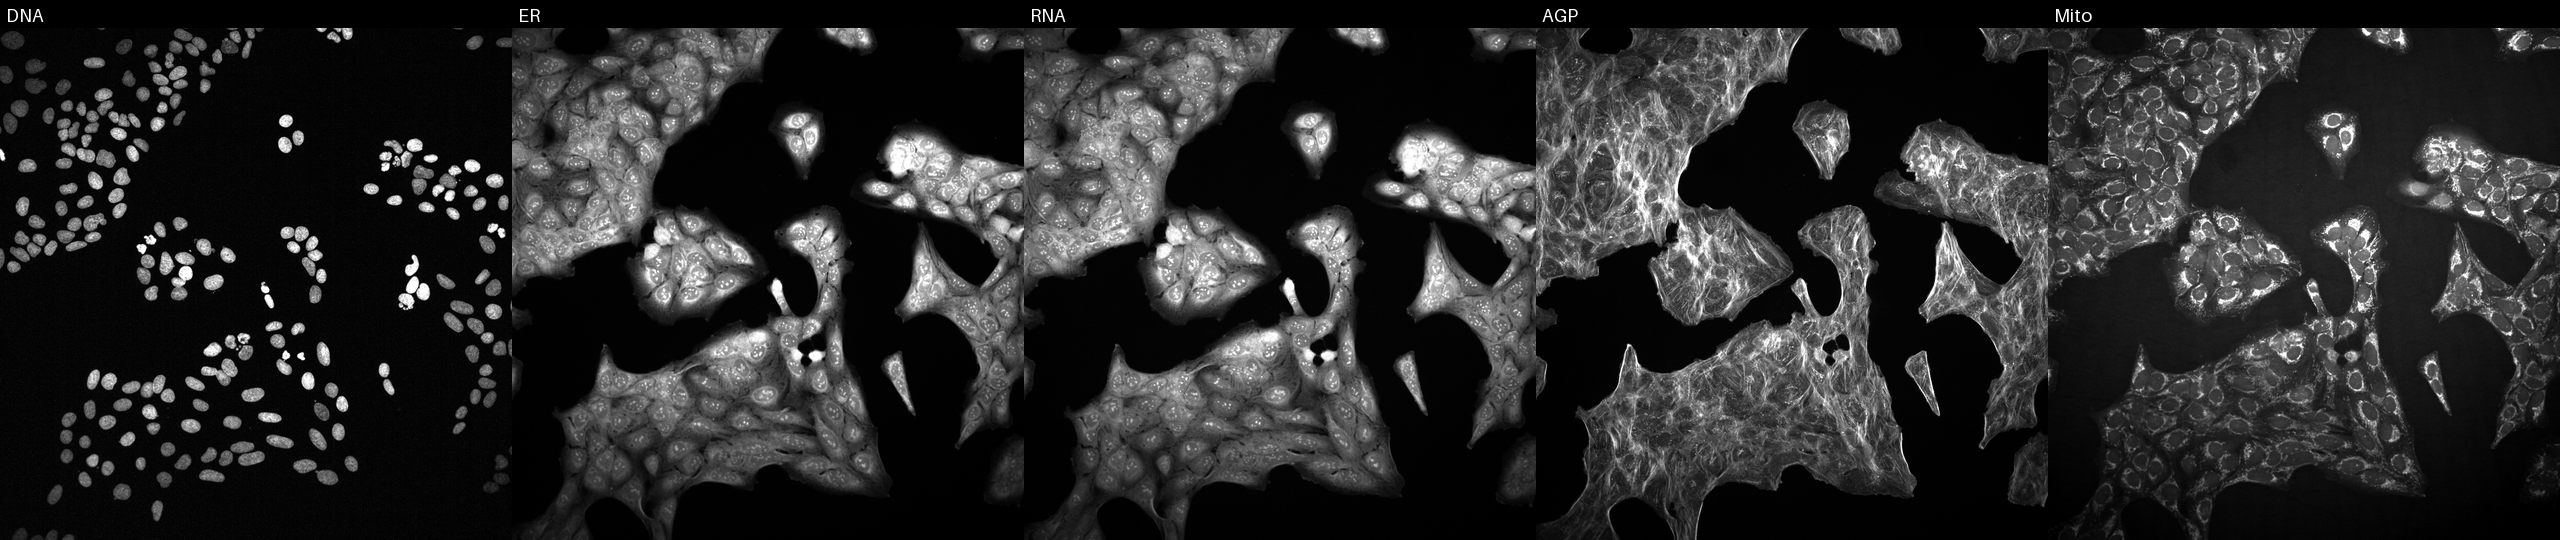
This image strip shows the five Cell Painting channels for a single field of U2OS cells treated with LY2109761 (positive-control compound) (JUMP id JCP2022_035095). Panels show, left to right, DNA (nuclei); ER (endoplasmic reticulum); RNA (nucleoli and cytoplasmic RNA); AGP (actin cytoskeleton, Golgi, and plasma membrane); Mito (mitochondria). Source 2, plate 1053601763, well A24.